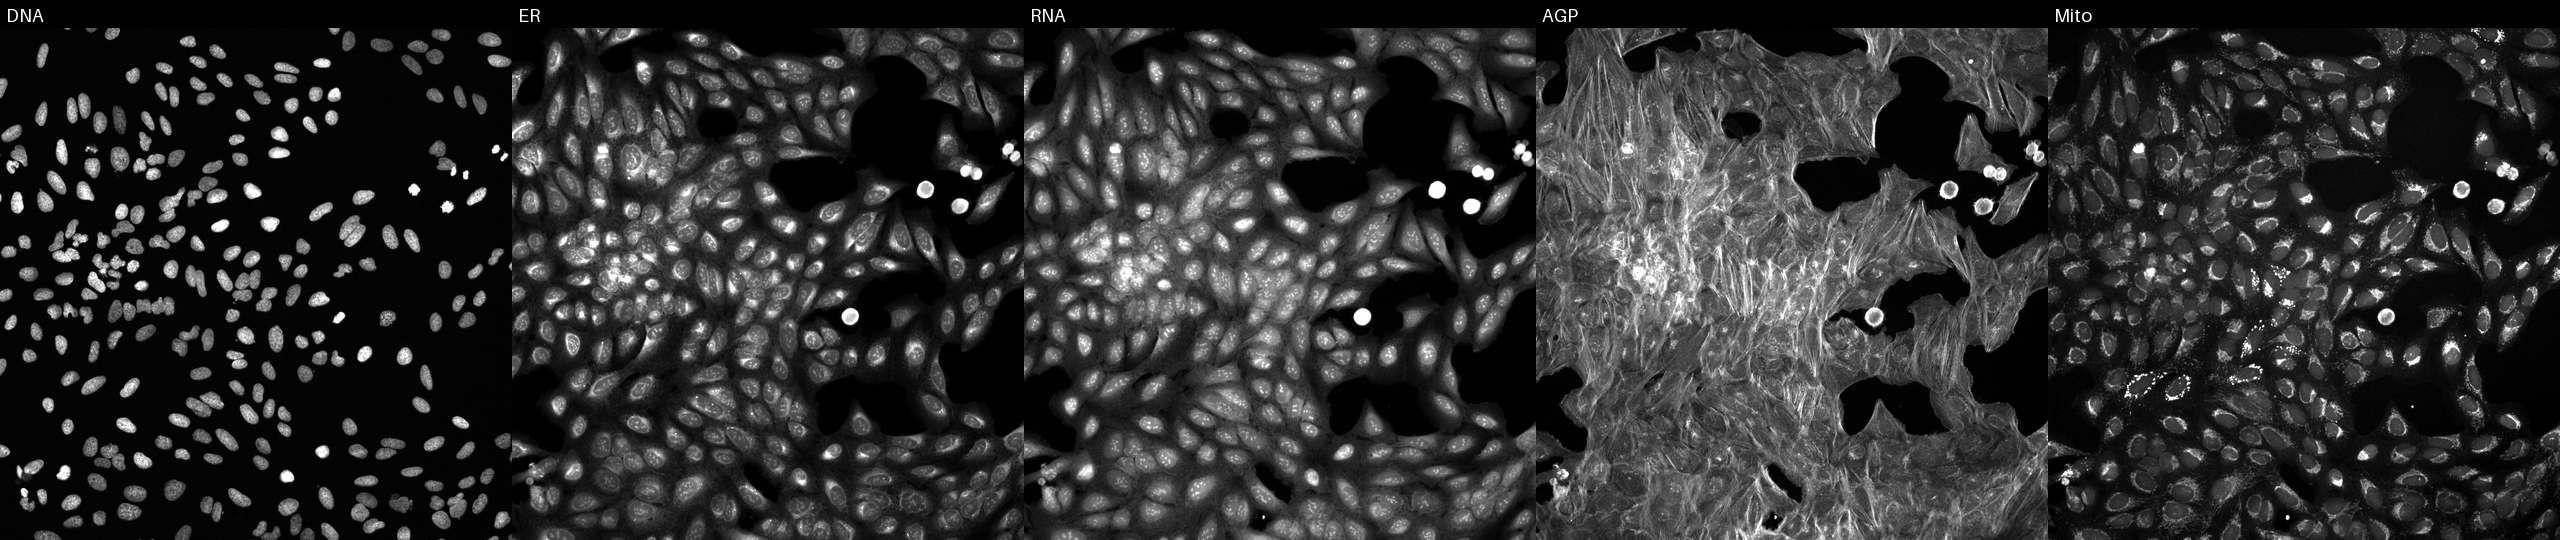
Five-channel Cell Painting image of U2OS cells perturbed with a small-molecule compound. From left to right: DNA, ER, RNA, AGP, and Mito. Source 6, plate 110000293082, well E08.